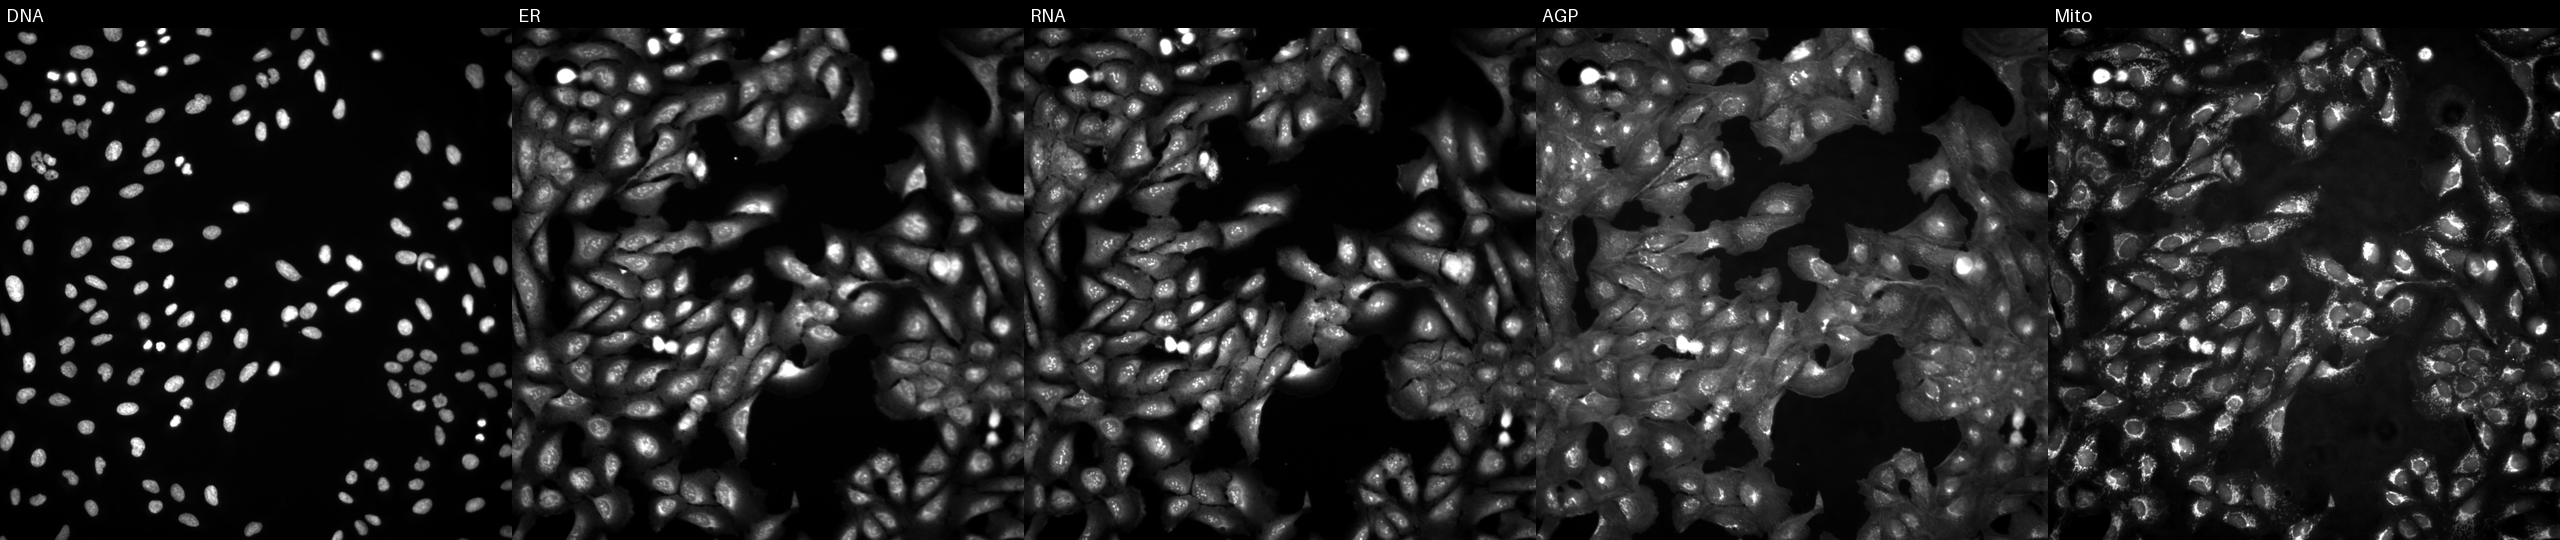
Five-channel Cell Painting image of U2OS cells untreated (empty-well control) (JUMP id JCP2022_999999). The five panels, left to right, show DNA, ER, RNA, AGP, and Mito.